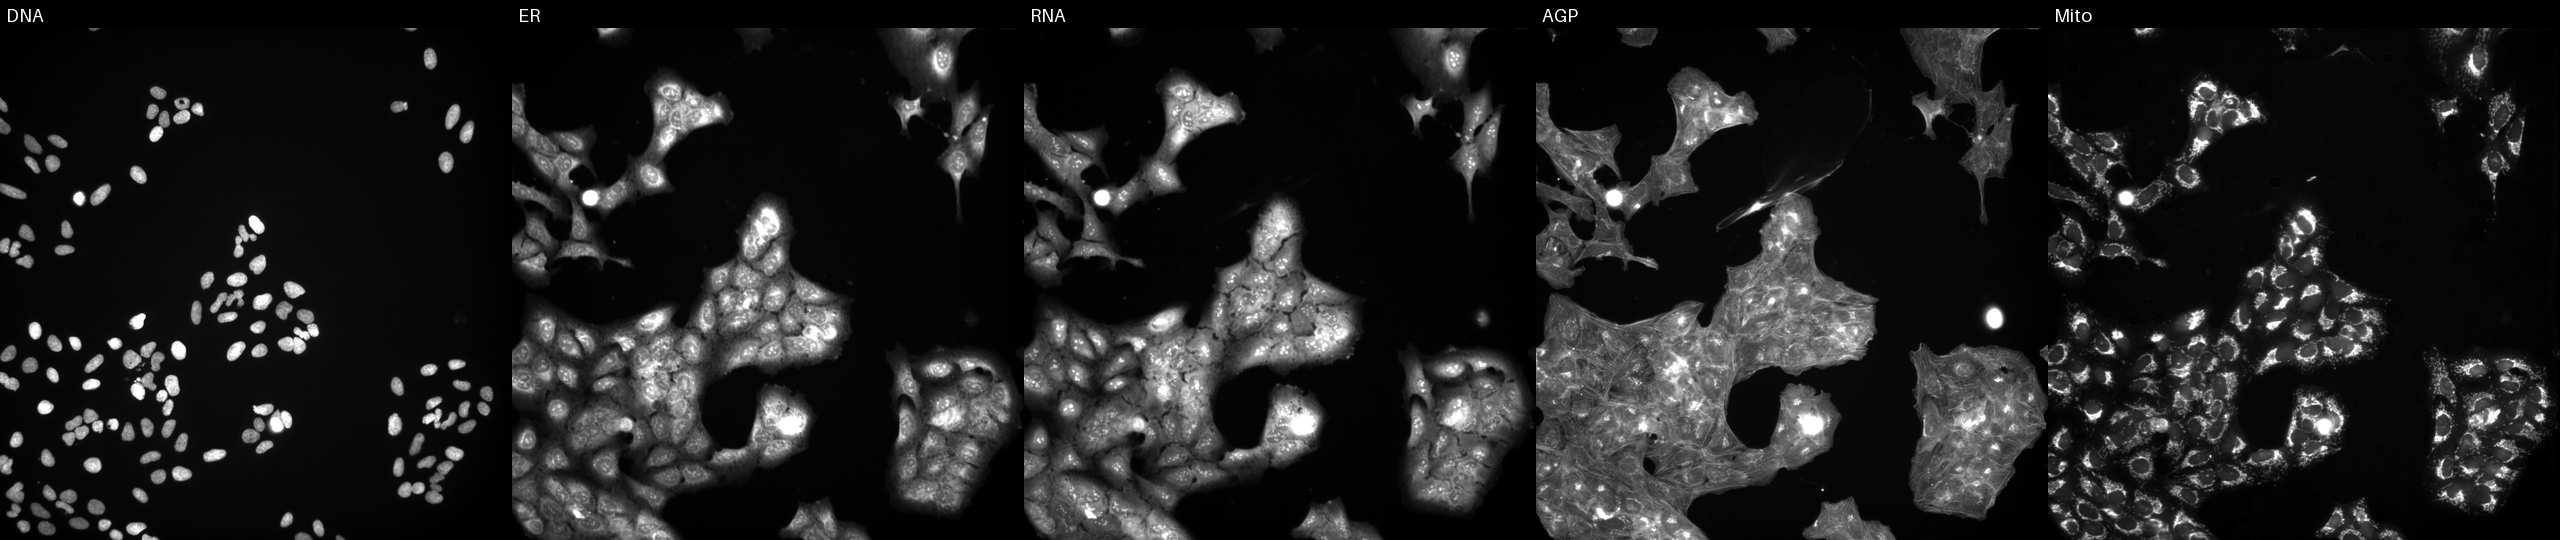
This image strip shows the five Cell Painting channels for a single field of U2OS cells treated with a small-molecule compound (InChIKey DHMTURDWPRKSOA-UHFFFAOYSA-N) (JUMP id JCP2022_015955). Panels show, left to right, Hoechst 33342, concanavalin A, SYTO 14, phalloidin and WGA, MitoTracker.